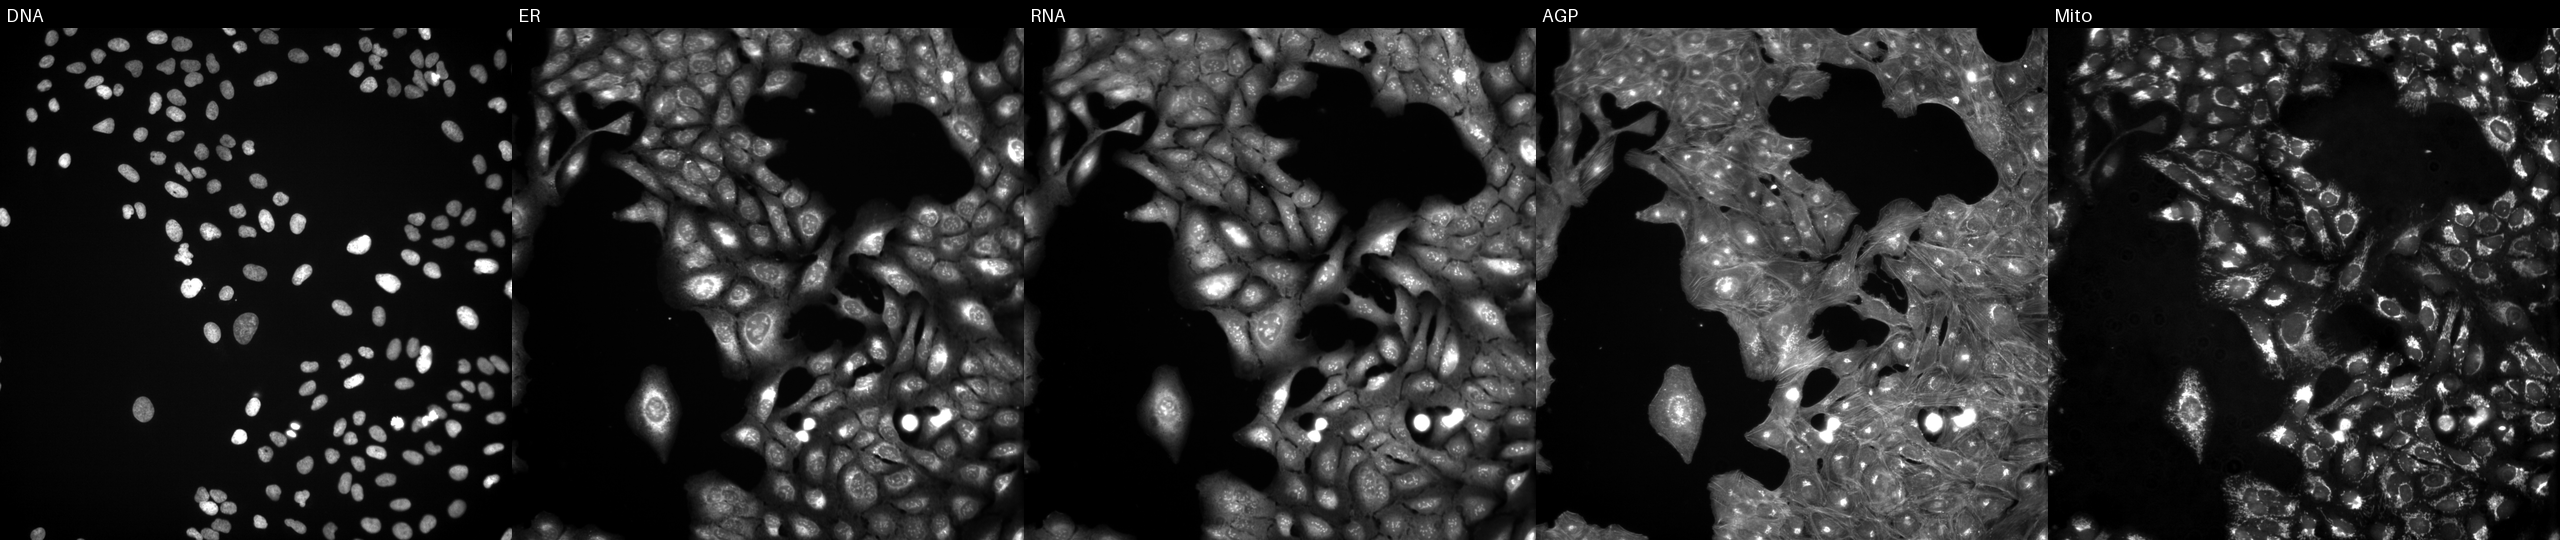
Five-channel Cell Painting image of U2OS cells treated with a small-molecule compound (InChIKey VCKUSRYTPJJLNI-UHFFFAOYSA-N) [SMILES: COc1cc2[nH]c(N3CCN(C(=O)C4CCCO4)CC3)nc(=N)c2cc1OC] (JUMP id JCP2022_093047). Channels (left→right): DNA (nuclei); ER (endoplasmic reticulum); RNA (nucleoli and cytoplasmic RNA); AGP (actin cytoskeleton, Golgi, and plasma membrane); Mito (mitochondria).